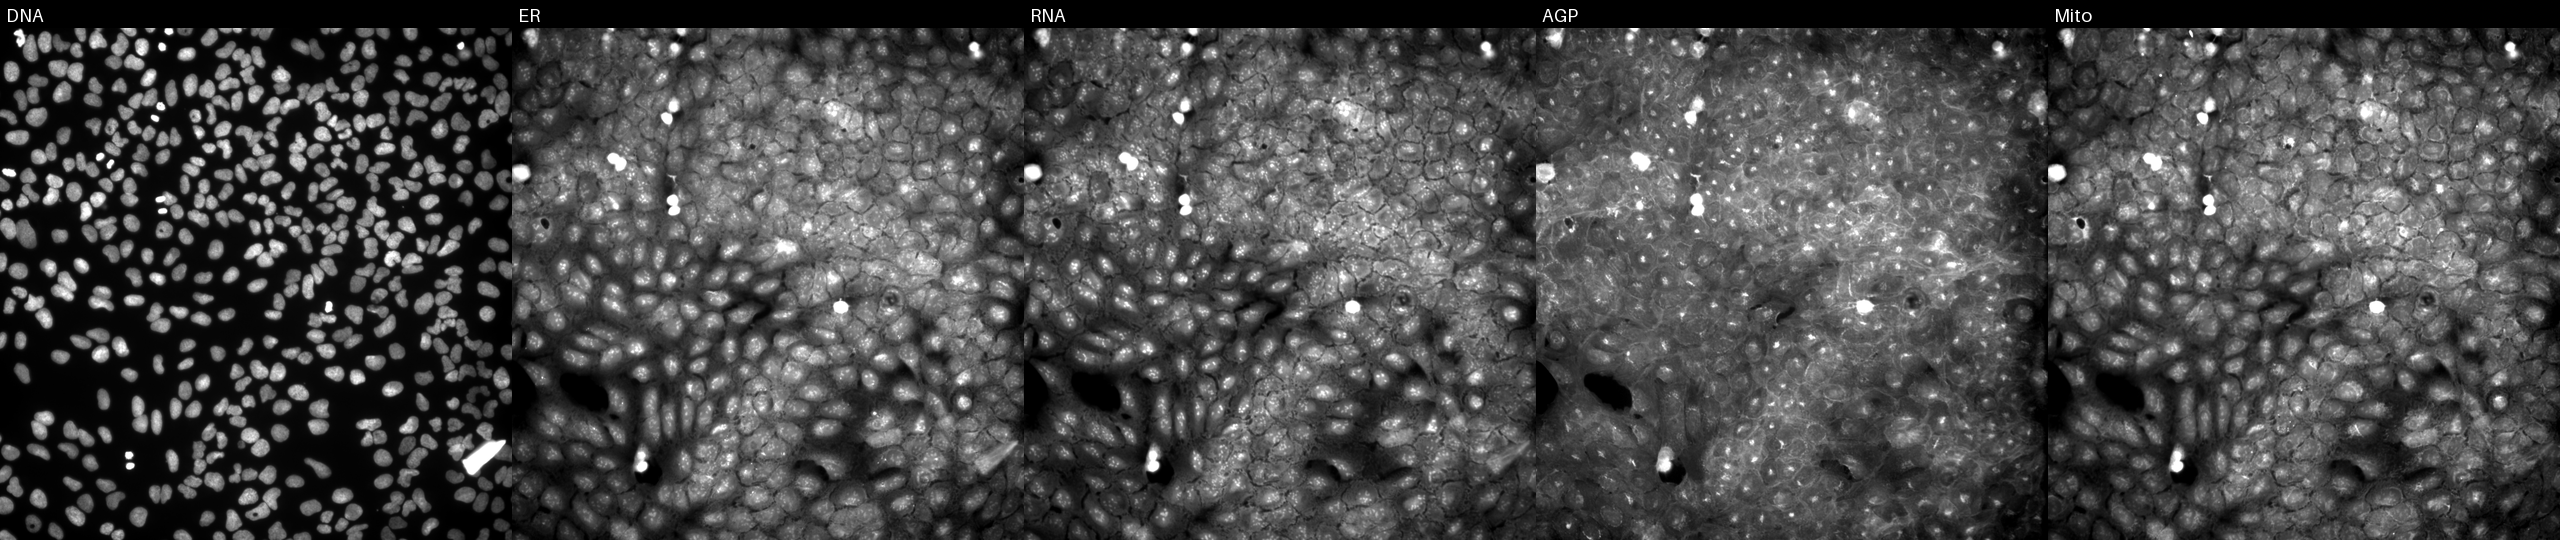
Channels (left→right): Hoechst 33342, concanavalin A, SYTO 14, phalloidin and WGA, MitoTracker. U2OS osteosarcoma cells treated with a small-molecule compound (InChIKey WWYJKRVPRQANAX-UHFFFAOYSA-N). Cell Painting assay, JUMP-CP dataset. Source 9, plate GR00003381, well K36.